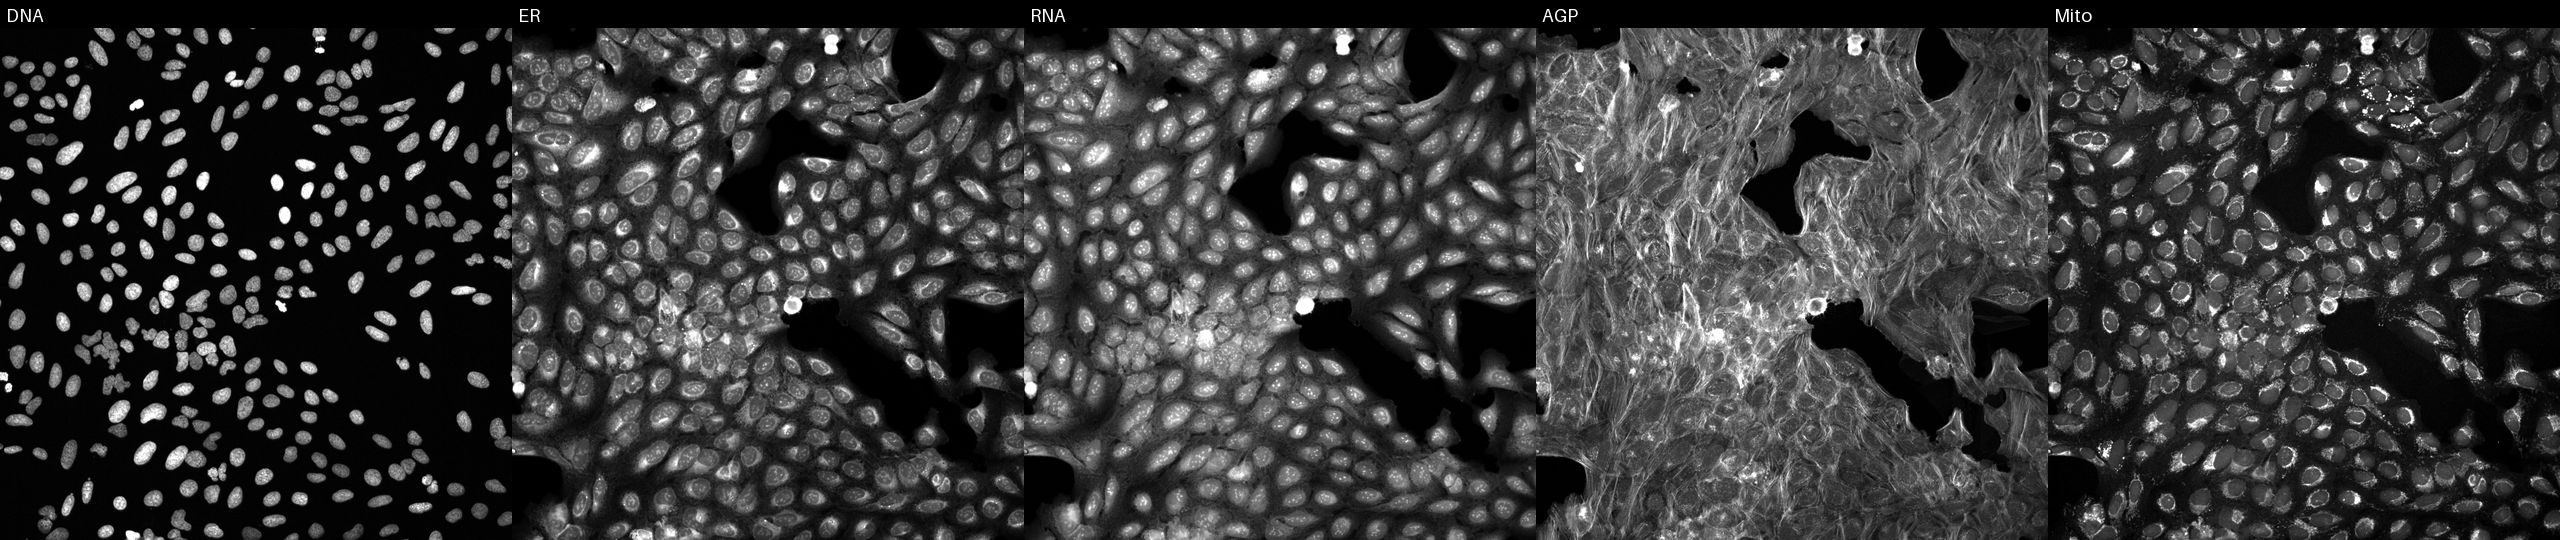
Five-channel Cell Painting image of U2OS cells perturbed with a small-molecule compound (InChIKey ZUUFDJNRFVEFCV-UHFFFAOYSA-N) (JUMP id JCP2022_115807). Channels (left→right): DNA, ER, RNA, AGP, and Mito.